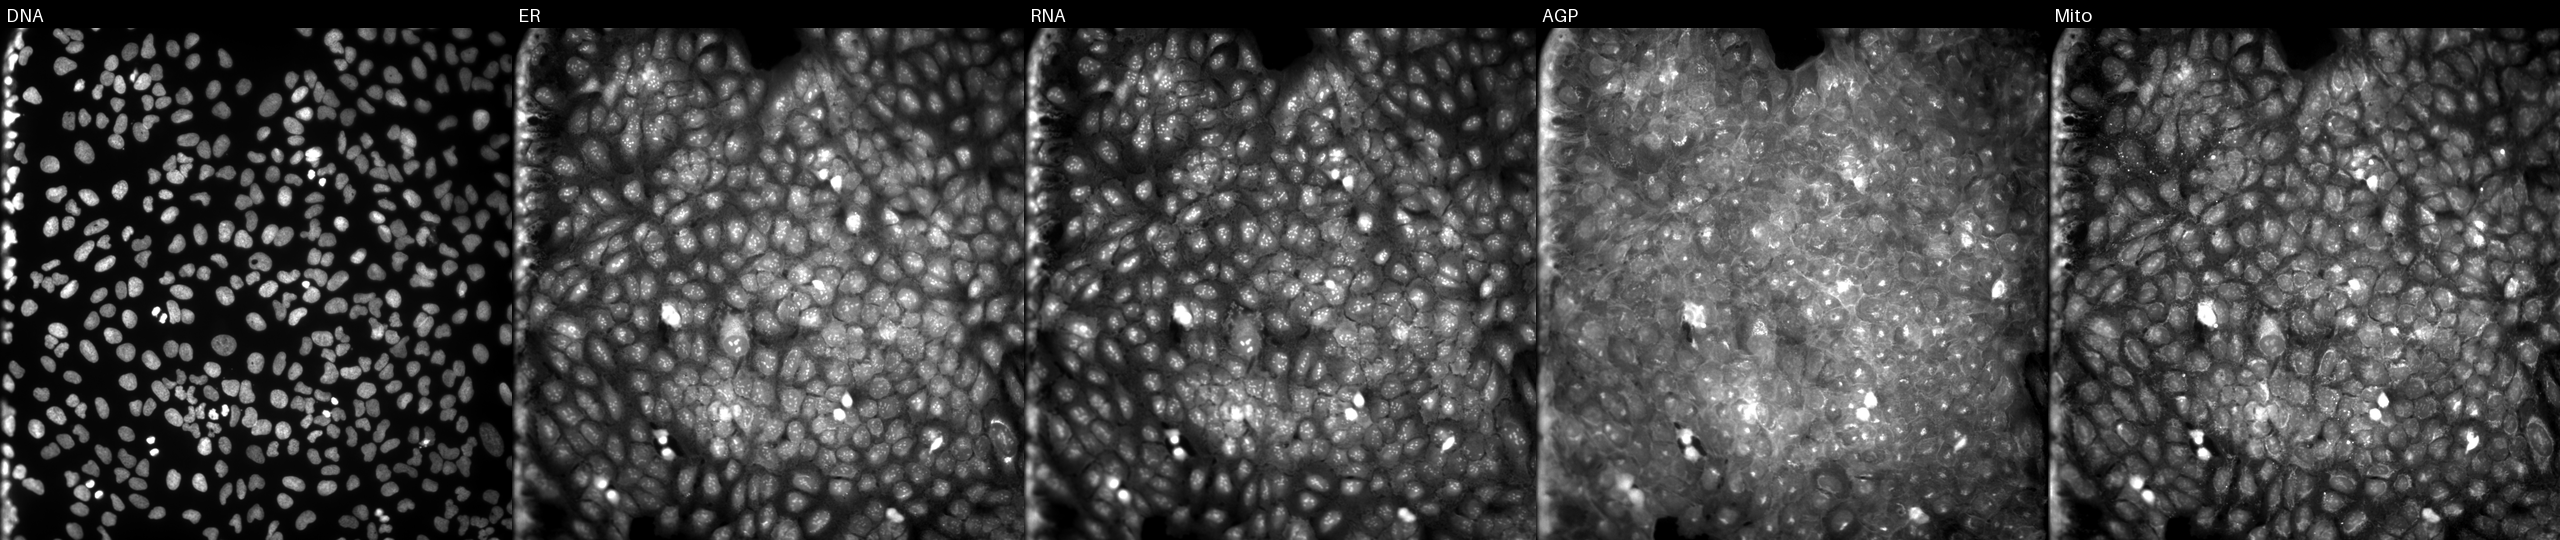
The five panels, left to right, show DNA, ER, RNA, AGP, and Mito. U2OS osteosarcoma cells exposed to a small-molecule compound (JUMP id JCP2022_079736). Cell Painting assay, JUMP-CP dataset. Source 9, plate GR00003382, well Z07.